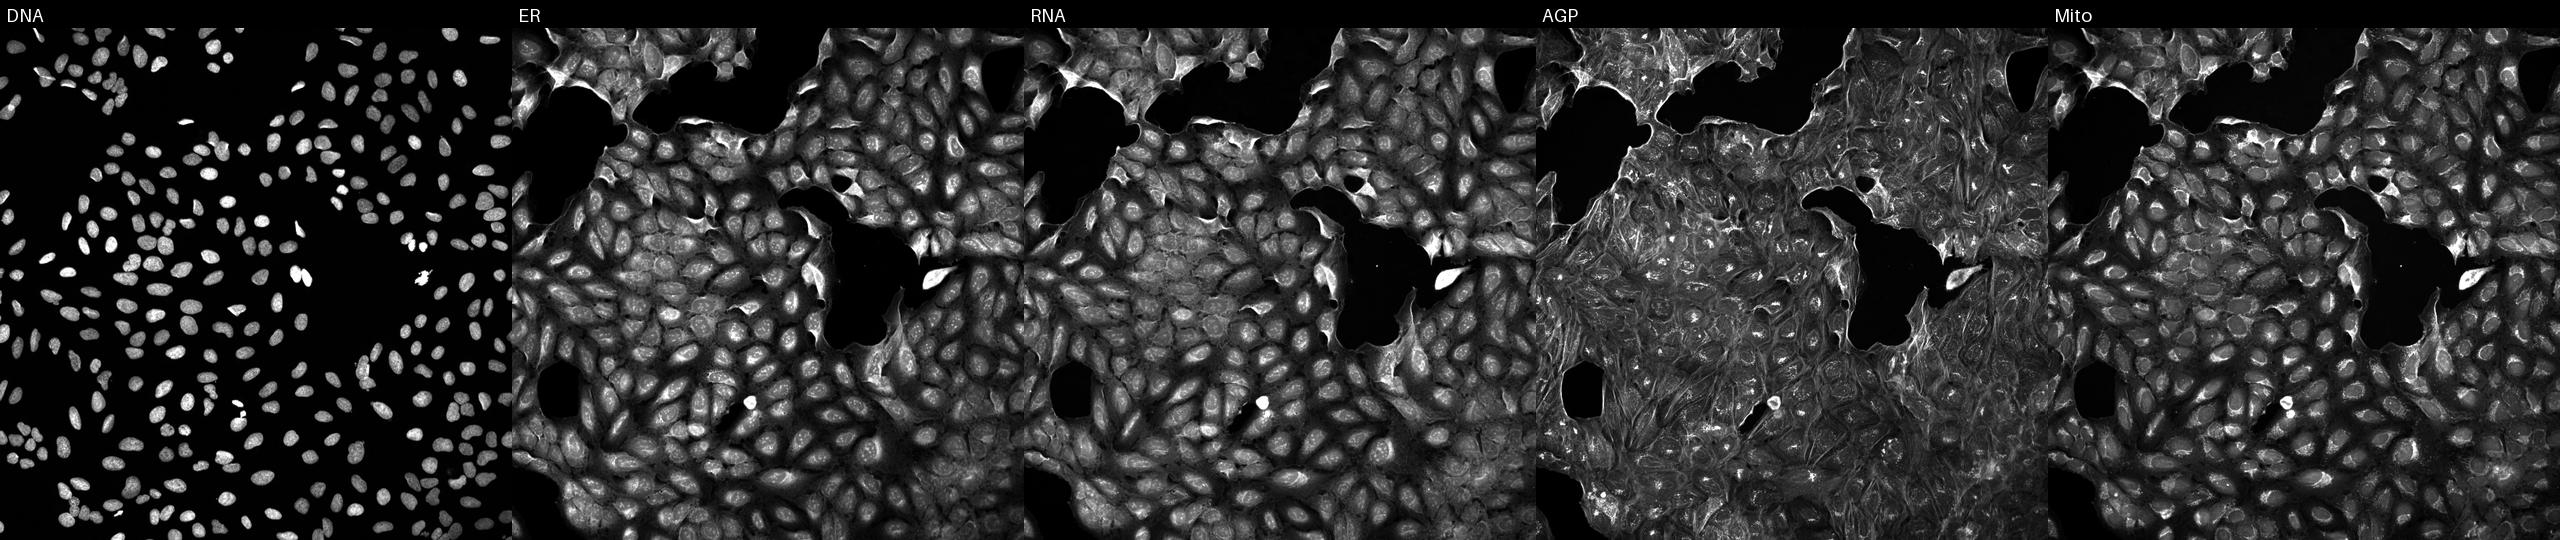
JUMP Cell Painting — COMPOUND plate. U2OS cells exposed to a small-molecule compound (InChIKey DDWIYAWGPKXGSY-UHFFFAOYSA-N). Panels show, left to right, DNA, ER, RNA, AGP, and Mito.